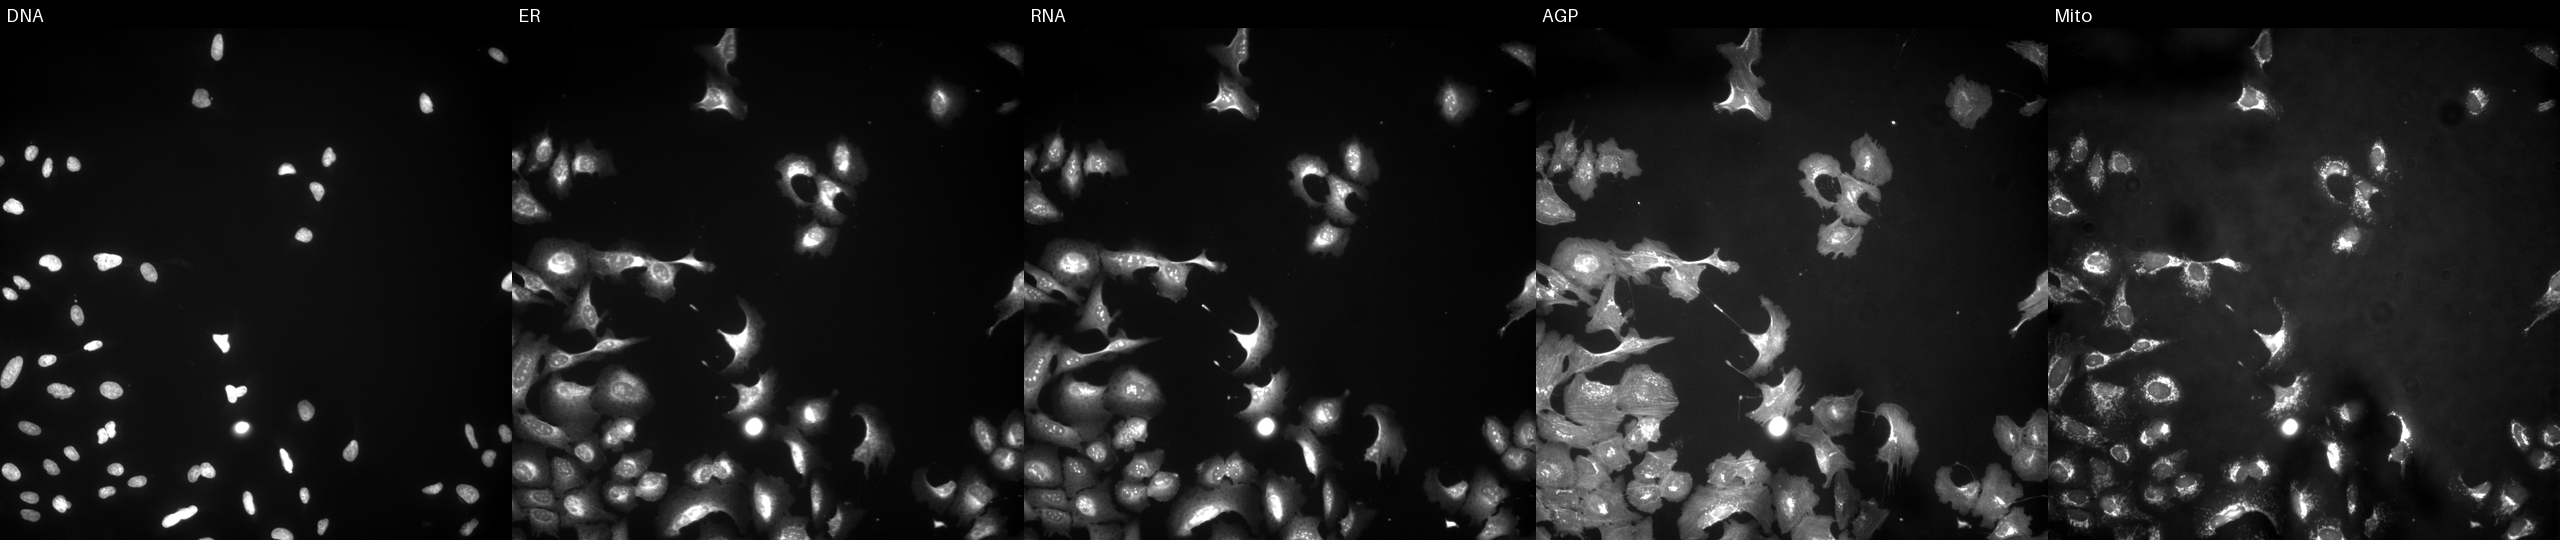
This image strip shows the five Cell Painting channels for a single field of U2OS cells treated with TC-S-7004 (positive-control compound) (JUMP id JCP2022_012818). Channels (left→right): Hoechst 33342, concanavalin A, SYTO 14, phalloidin and WGA, MitoTracker. Source 4, plate BR00123506, well P24.